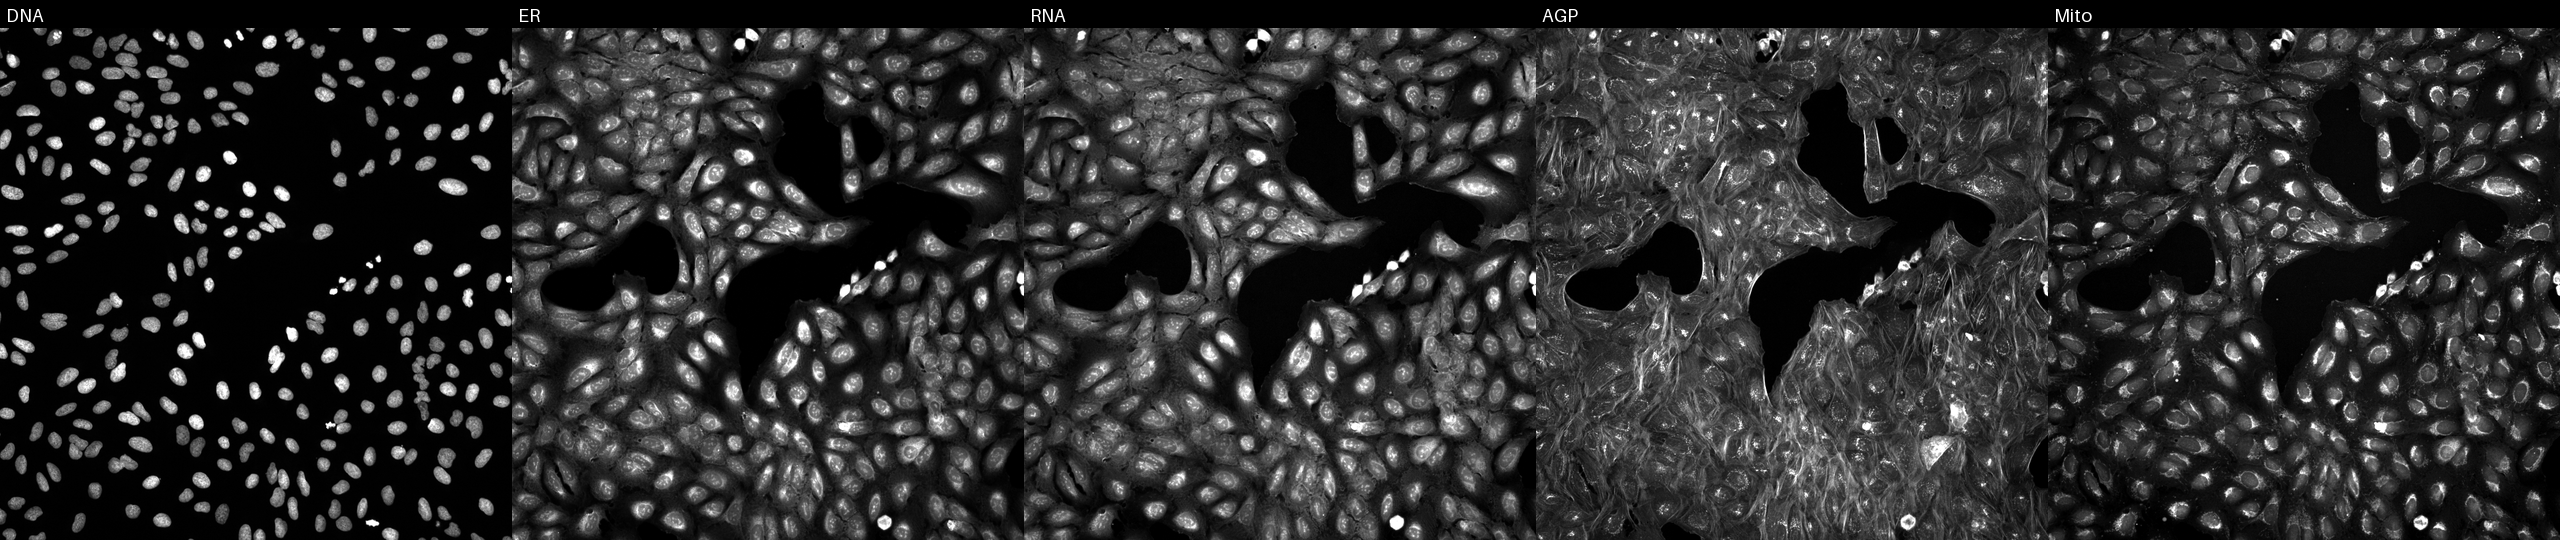
U2OS cells, Cell Painting assay, treated with a small-molecule compound [SMILES: O=C(O)c1cc(N=Nc2ccc(S(=O)(=O)N=c3cccc[nH]3)cc2)ccc1O]. The five panels, left to right, show Hoechst 33342, concanavalin A, SYTO 14, phalloidin and WGA, MitoTracker. Each panel is percentile-stretched 16-bit fluorescence.